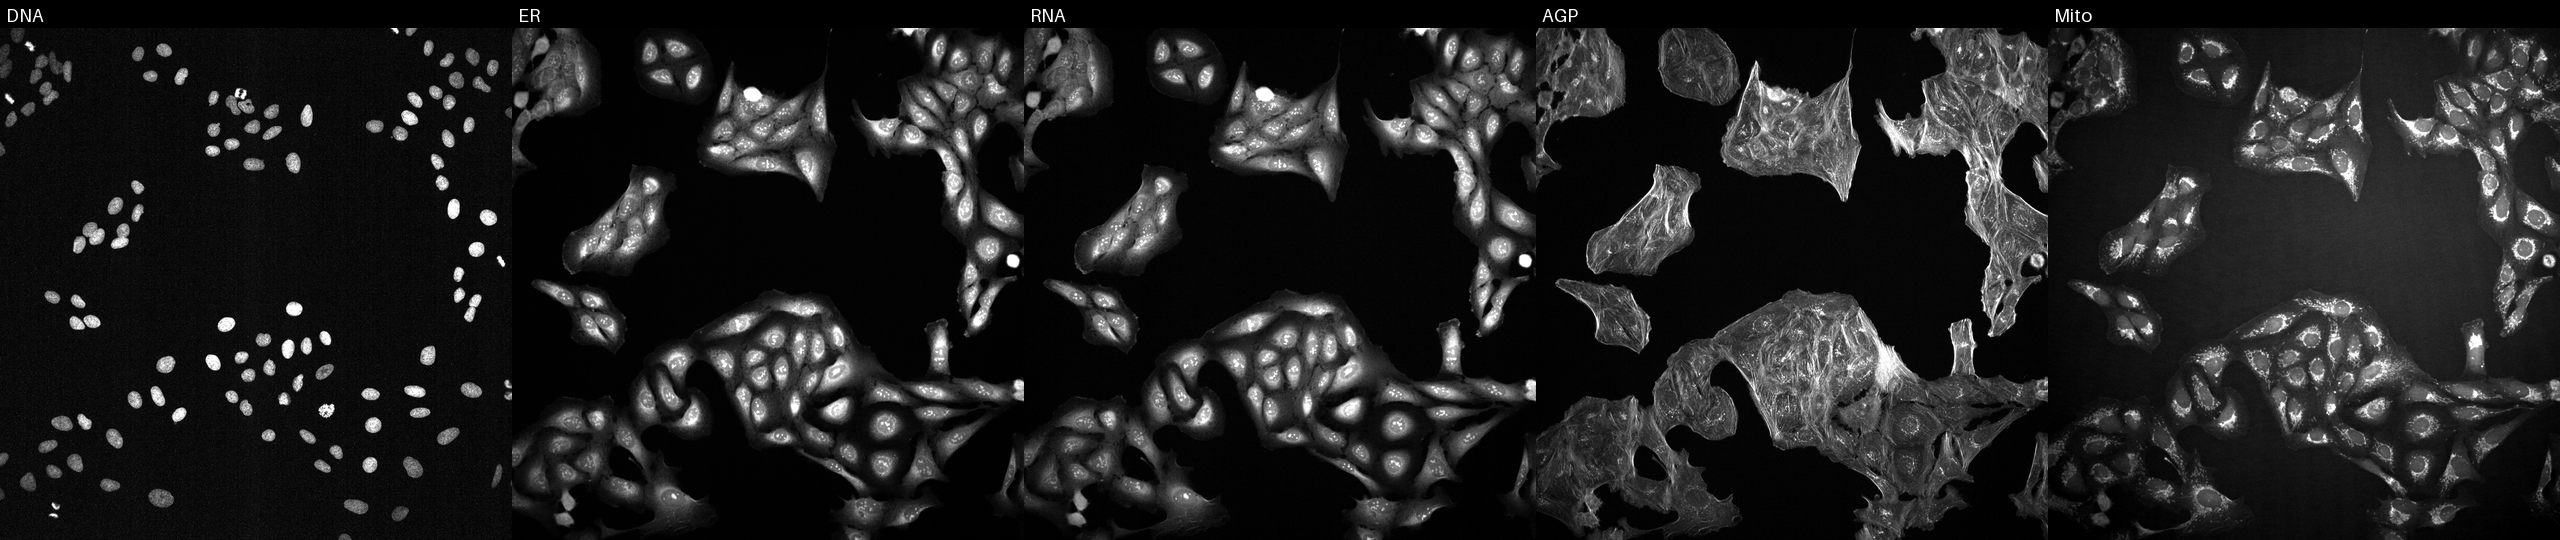
Channels (left→right): DNA, ER, RNA, AGP, and Mito. U2OS osteosarcoma cells treated with a small-molecule compound (InChIKey NXNKJLOEGWSJGI-UHFFFAOYSA-N) [SMILES: CN1C(=O)N(c2cc(Cl)cc(Cl)c2)C(=O)C12CN(Cc1cc(C(=O)O)cs1)CC2c1ccc(C#N)cc1] (JUMP id JCP2022_062023). Cell Painting assay, JUMP-CP dataset.